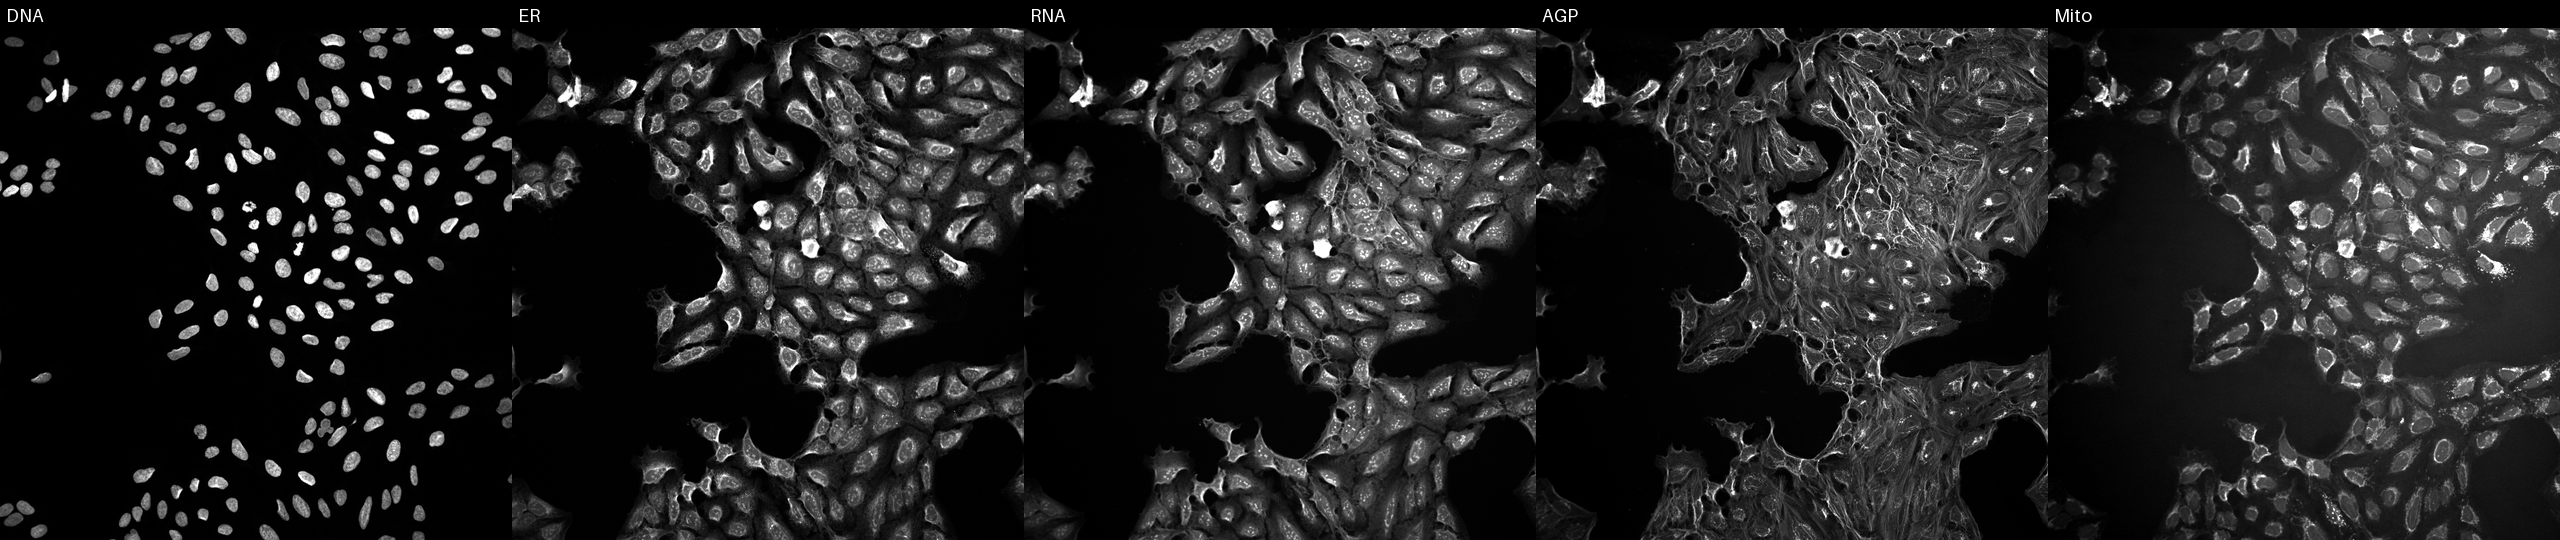
Channels (left→right): Hoechst 33342, concanavalin A, SYTO 14, phalloidin and WGA, MitoTracker. U2OS osteosarcoma cells treated with a small-molecule compound (JUMP id JCP2022_076034). Cell Painting assay, JUMP-CP dataset. Source 10, plate Dest210531-152324, well O22.